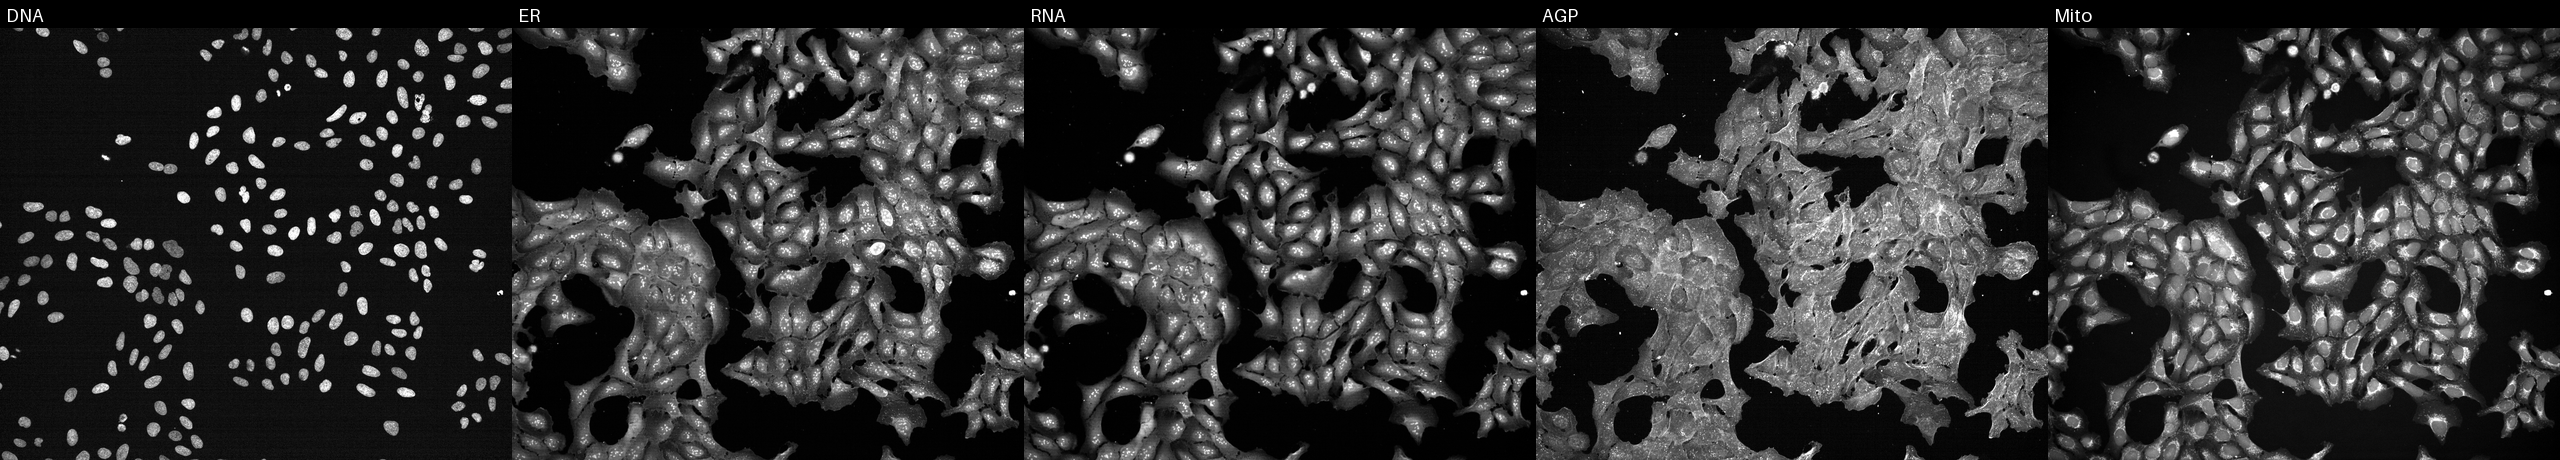
U2OS cells, Cell Painting assay, treated with a small-molecule compound (InChIKey PZBPKYOVPCNPJY-UHFFFAOYSA-N) [SMILES: C=CCOC(Cn1ccnc1)c1ccc(Cl)cc1Cl] (JUMP id JCP2022_071910). Panels show, left to right, Hoechst 33342, concanavalin A, SYTO 14, phalloidin and WGA, MitoTracker. Each panel is percentile-stretched 16-bit fluorescence. Source 7, plate CP2-SC1-25, well J10.